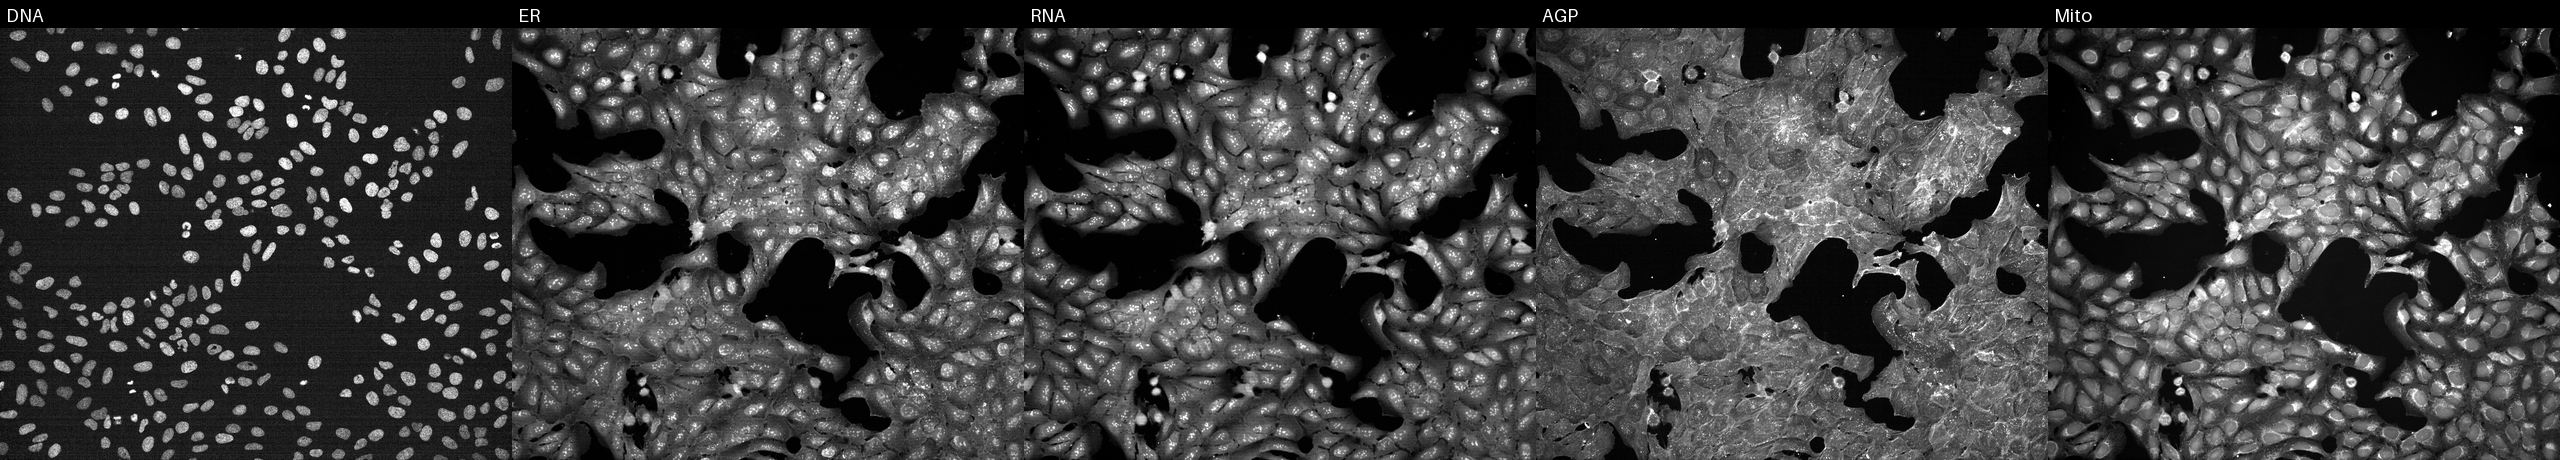
JUMP Cell Painting — TARGET2 plate. U2OS cells perturbed with a small-molecule compound (InChIKey TYNLGDBUJLVSMA-UHFFFAOYSA-N) (JUMP id JCP2022_087562). Panels show, left to right, Hoechst 33342, concanavalin A, SYTO 14, phalloidin and WGA, MitoTracker. Source 7, plate CP1-SC1-25, well N11.